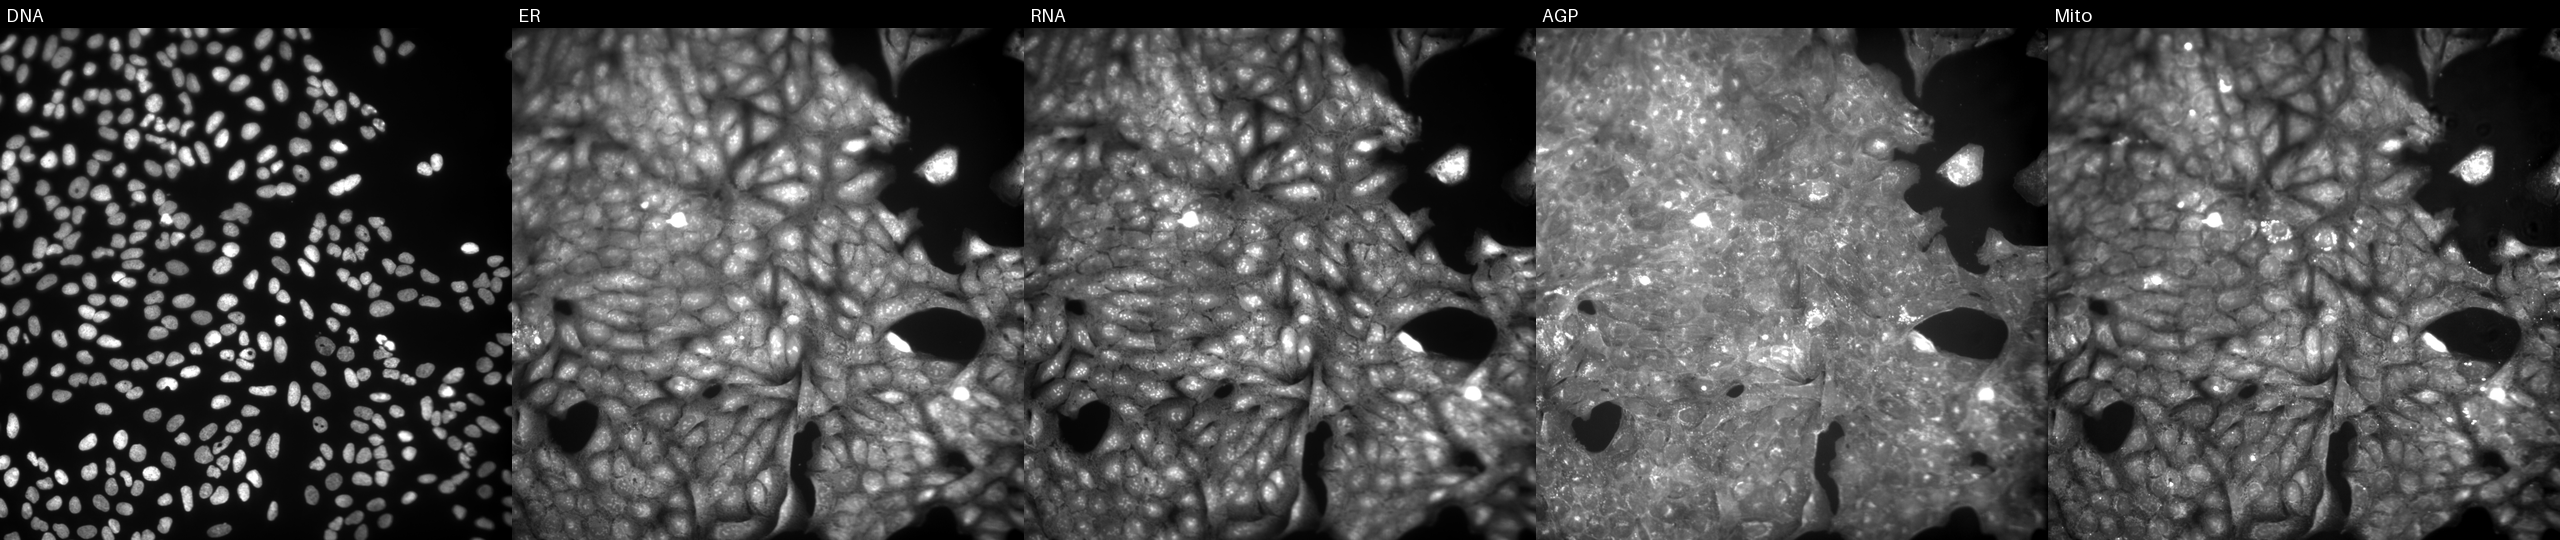
From left to right: Hoechst 33342, concanavalin A, SYTO 14, phalloidin and WGA, MitoTracker. U2OS osteosarcoma cells treated with a small-molecule compound (InChIKey GANLGRNROBRFHX-UHFFFAOYSA-N) (JUMP id JCP2022_024192). Cell Painting assay, JUMP-CP dataset.